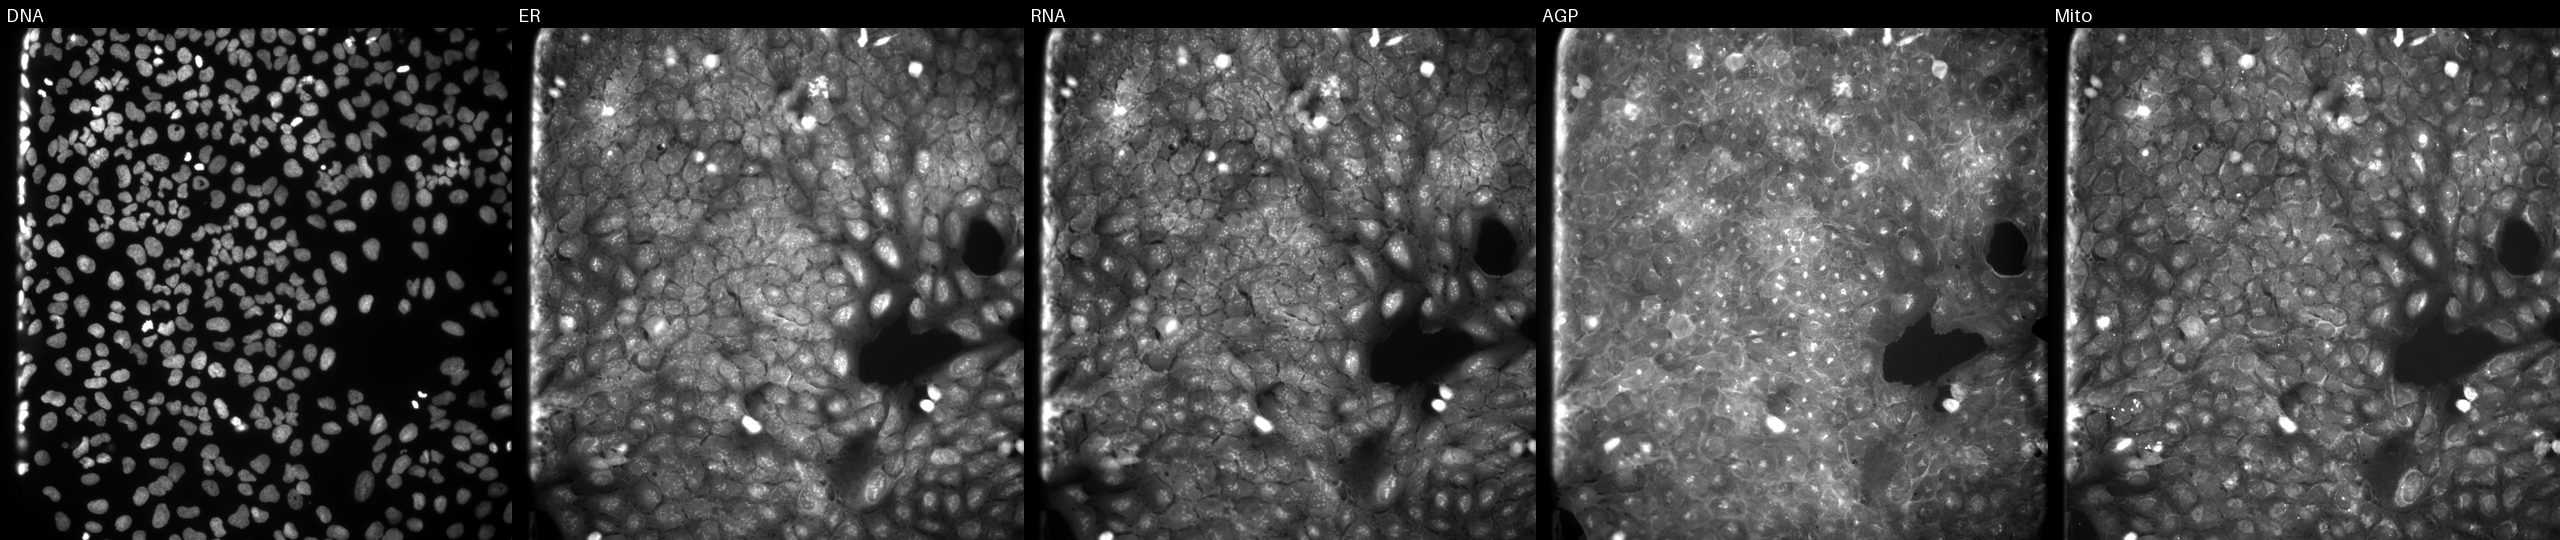
JUMP Cell Painting — COMPOUND plate. U2OS cells exposed to a small-molecule compound (InChIKey OBZXYDODYRPOEU-UHFFFAOYSA-N) (JUMP id JCP2022_062841). Panels show, left to right, DNA, ER, RNA, AGP, and Mito. Source 9, plate GR00003382, well M07.